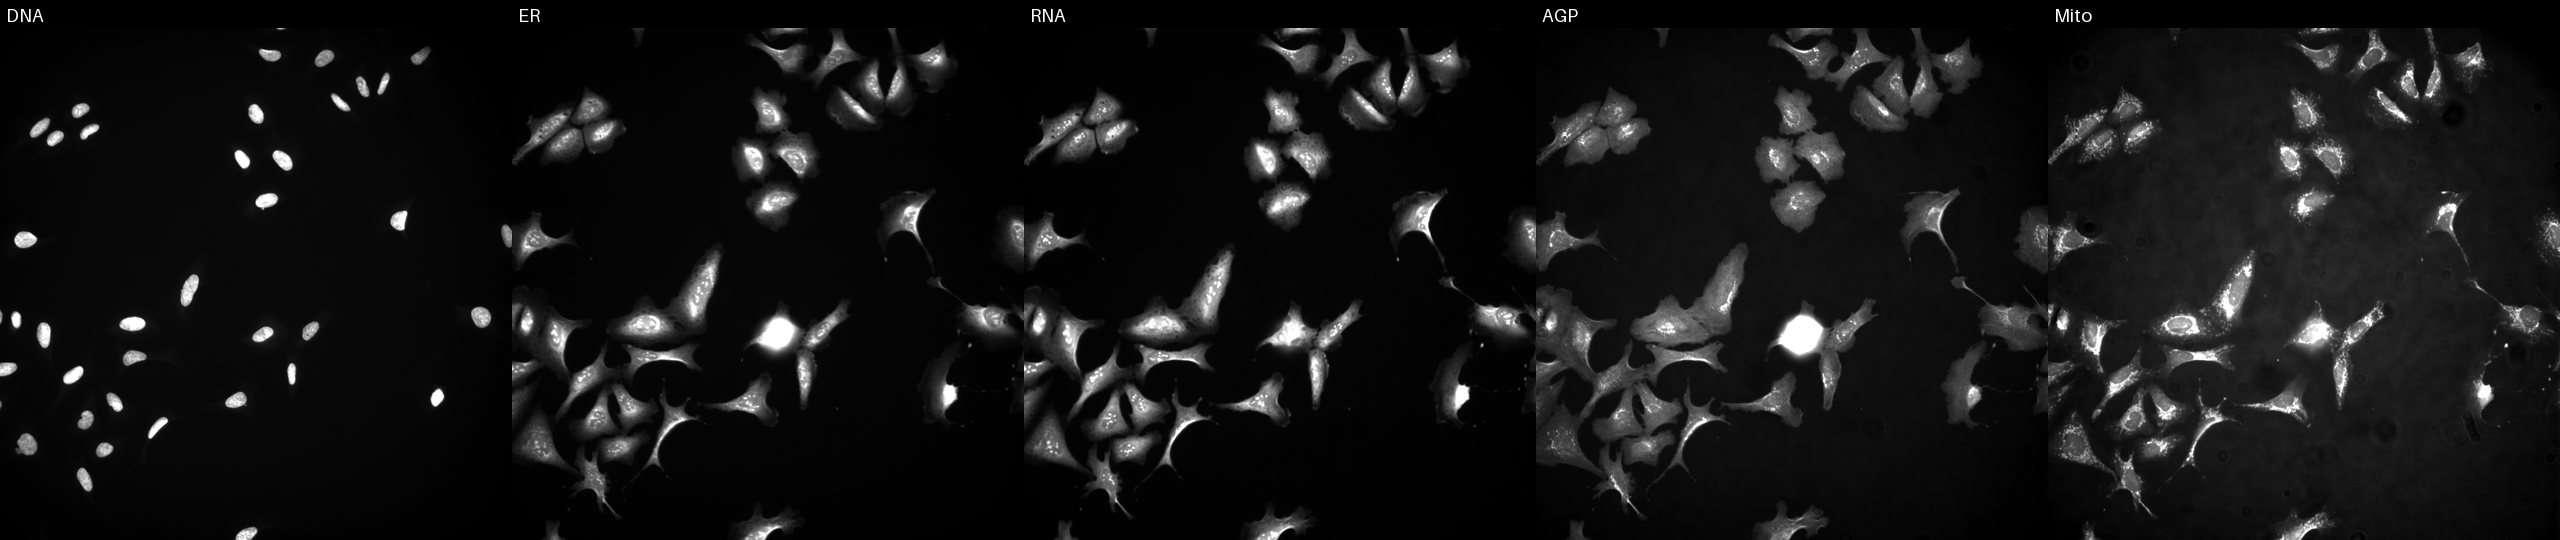
JUMP Cell Painting — ORF plate. U2OS cells transduced with an ORF construct for ECEL1P2 (JUMP id JCP2022_909654). Panels show, left to right, DNA (nuclei); ER (endoplasmic reticulum); RNA (nucleoli and cytoplasmic RNA); AGP (actin cytoskeleton, Golgi, and plasma membrane); Mito (mitochondria).